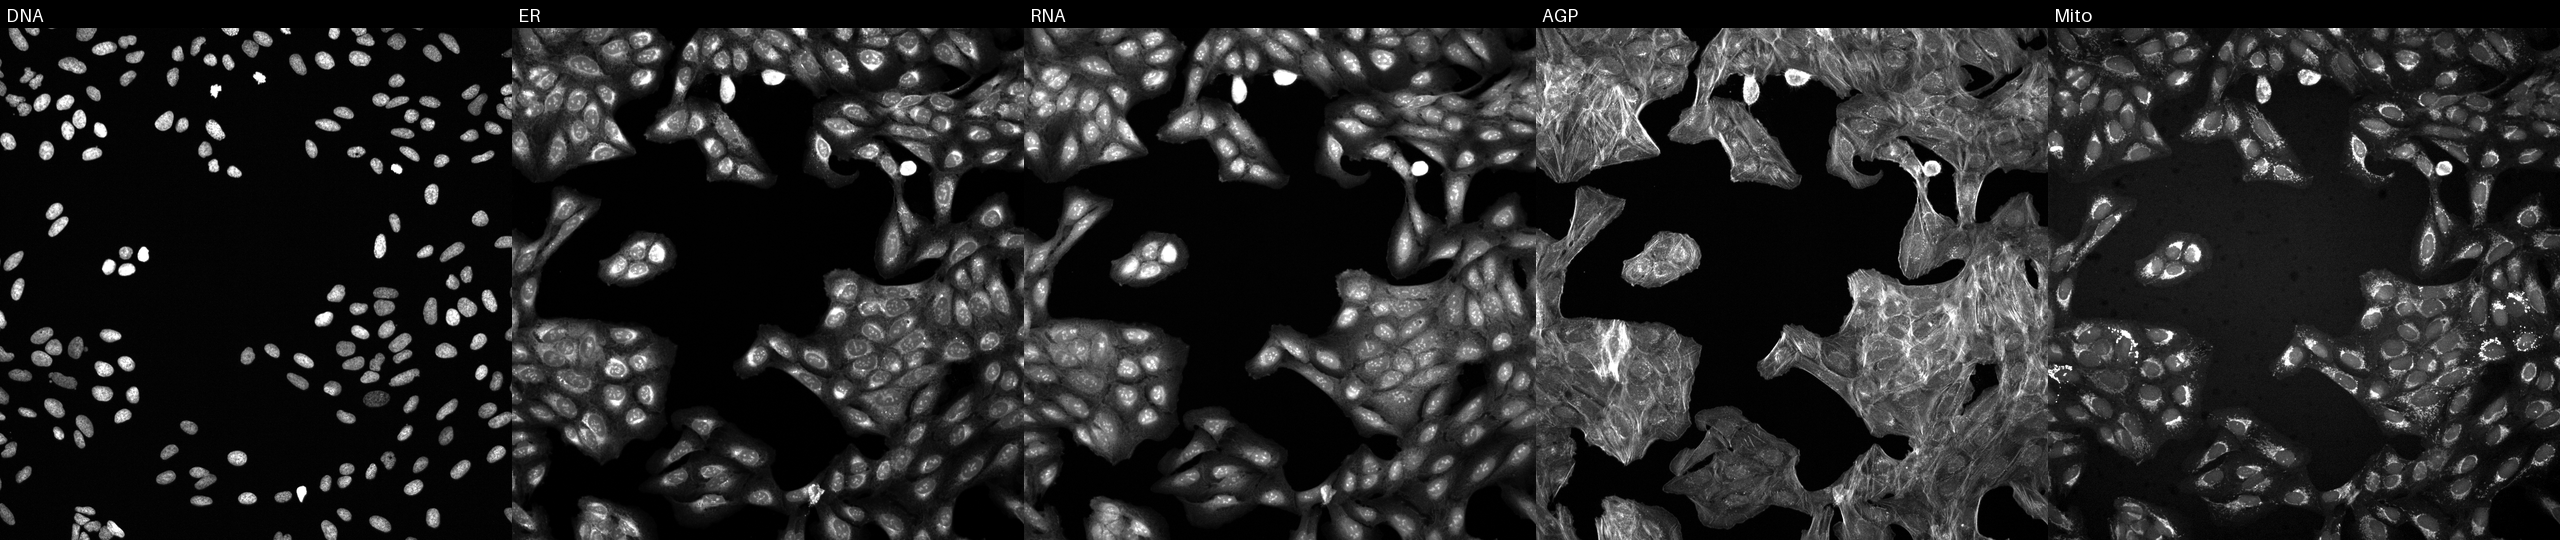
Panels show, left to right, DNA (nuclei); ER (endoplasmic reticulum); RNA (nucleoli and cytoplasmic RNA); AGP (actin cytoskeleton, Golgi, and plasma membrane); Mito (mitochondria). U2OS osteosarcoma cells perturbed with a small-molecule compound (InChIKey CCRMIPCZDLTZED-UHFFFAOYSA-N) [SMILES: Cc1c(Cl)c(C(=O)N2CCc3ccccc32)nn1C] (JUMP id JCP2022_010259). Cell Painting assay, JUMP-CP dataset. Source 6, plate 110000293083, well N05.